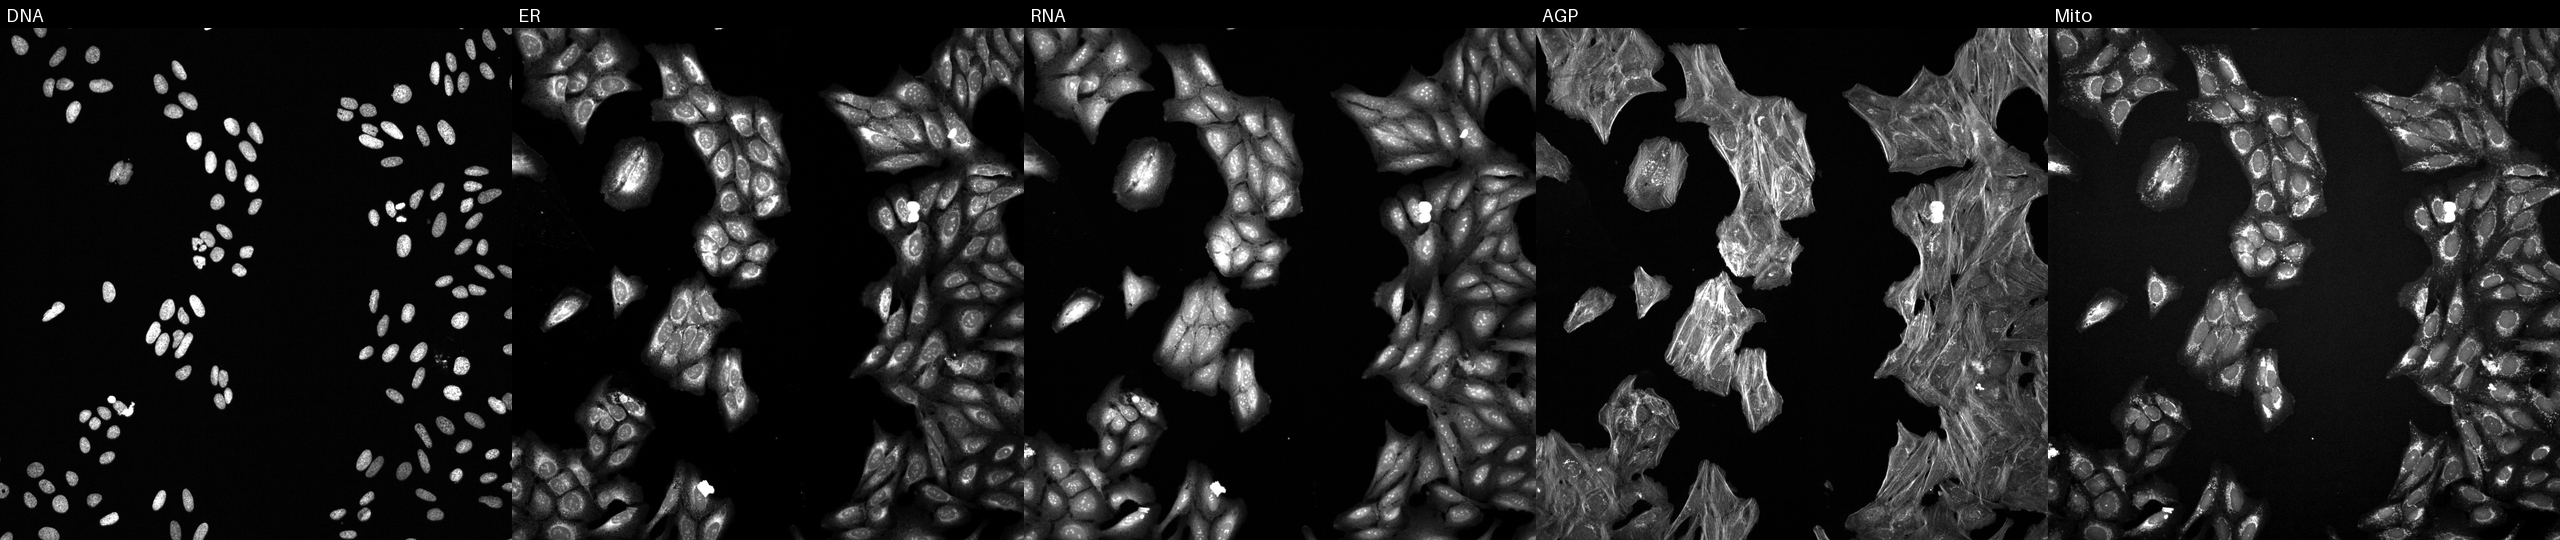
U2OS cells, Cell Painting assay, treated with a small-molecule compound (InChIKey FNHKPVJBJVTLMP-UHFFFAOYSA-N) (JUMP id JCP2022_021751). From left to right: DNA, ER, RNA, AGP, and Mito. Each panel is percentile-stretched 16-bit fluorescence.